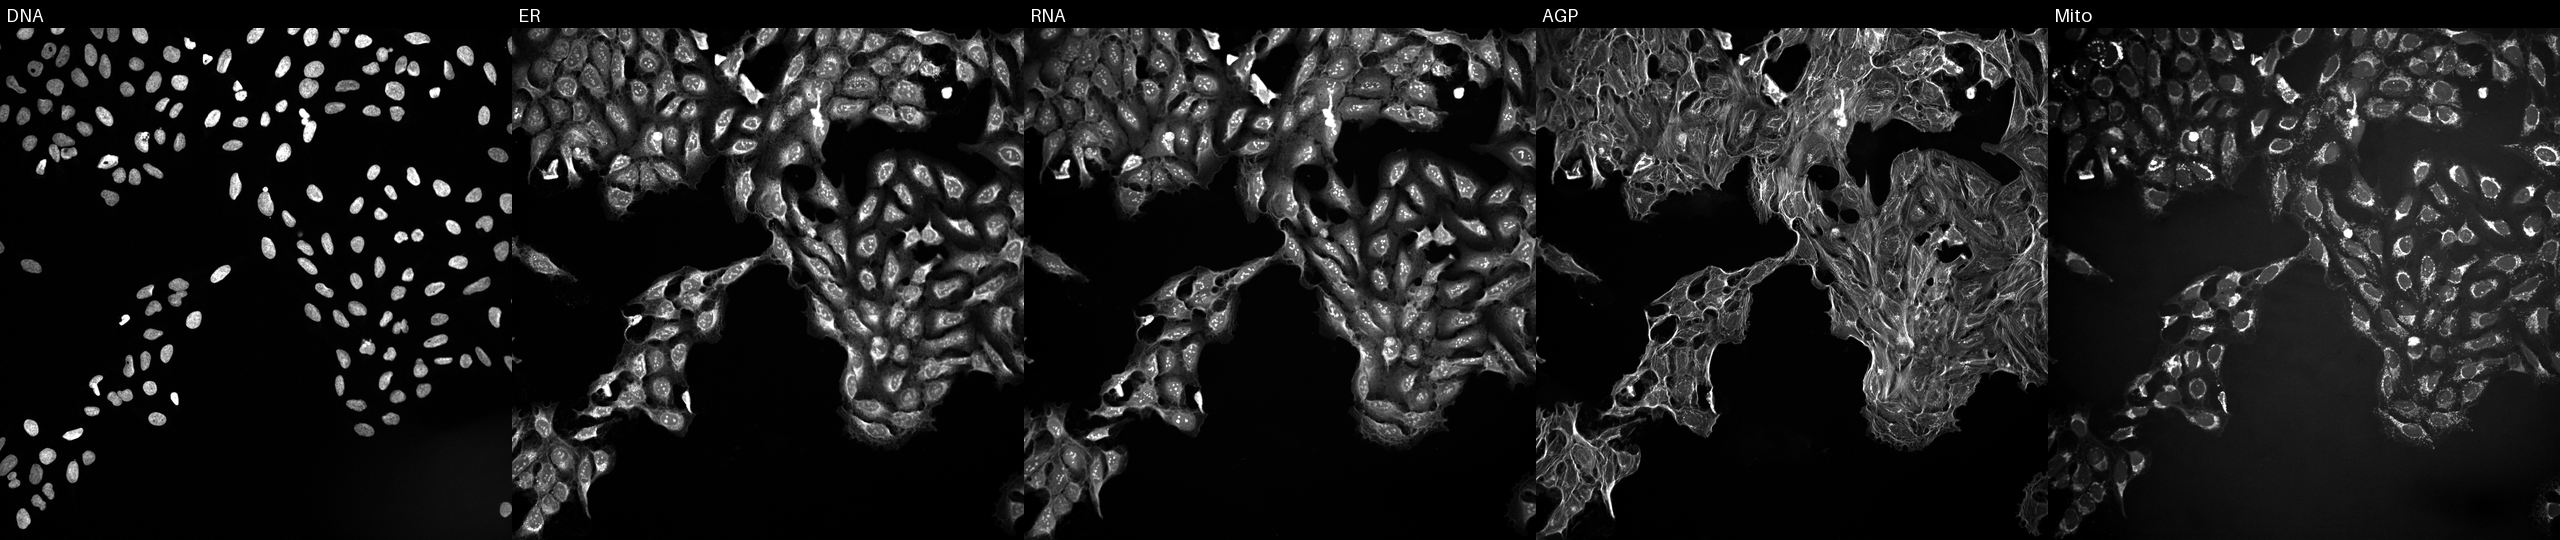
High-content fluorescence microscopy (Cell Painting). Cell line: U2OS. Perturbation: treated with a small-molecule compound (InChIKey JDKKNQACNITFEA-UHFFFAOYSA-N) (JUMP id JCP2022_039047). Channels (left→right): Hoechst 33342, concanavalin A, SYTO 14, phalloidin and WGA, MitoTracker.